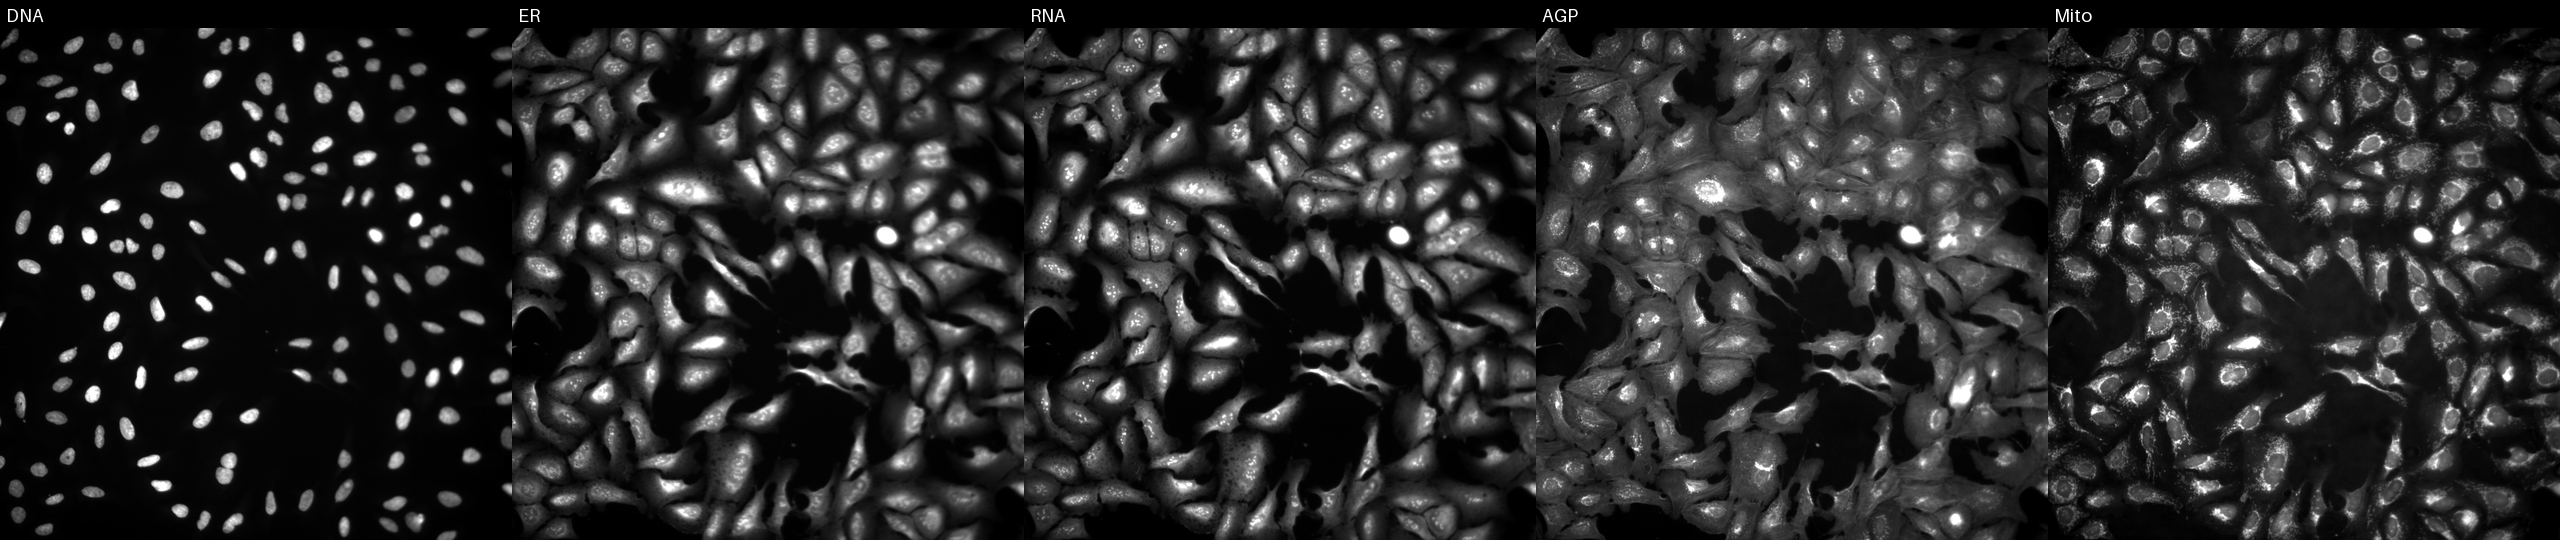
U2OS cells, Cell Painting assay, with TMEM39B overexpressed (ORF) (JUMP id JCP2022_911339). Panels show, left to right, Hoechst 33342, concanavalin A, SYTO 14, phalloidin and WGA, MitoTracker. Each panel is percentile-stretched 16-bit fluorescence.